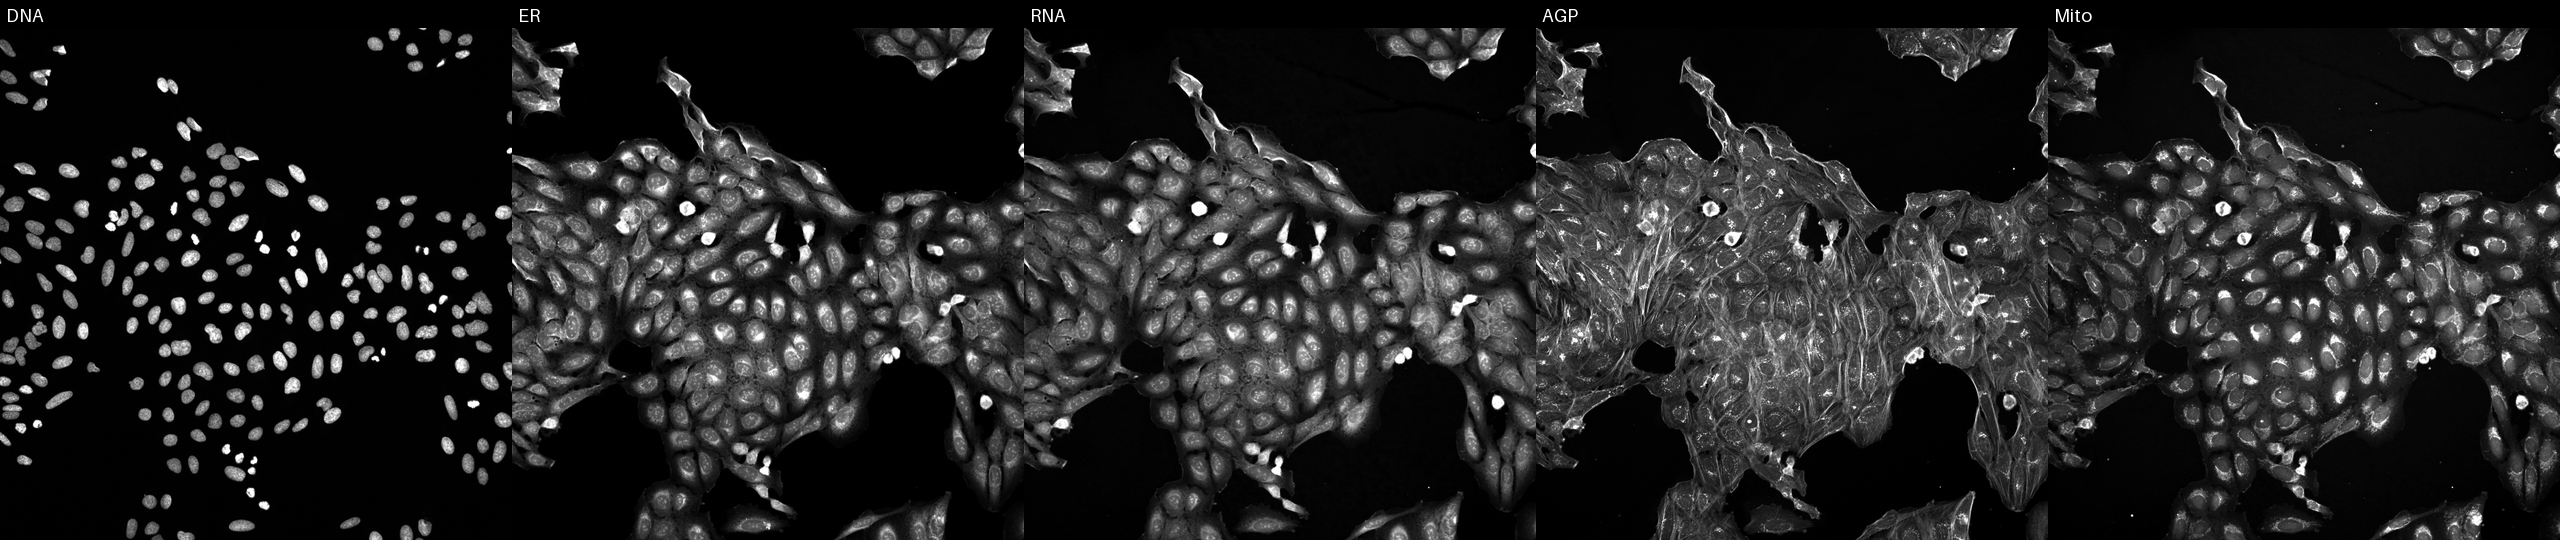
JUMP Cell Painting — TARGET2 plate. U2OS cells treated with a small-molecule compound (InChIKey ZQPXNYLXYNRFNP-UHFFFAOYSA-N) [SMILES: O=[N+]([O-])c1ccc2[nH]c(COCc3nc4cc([N+](=O)[O-])ccc4[nH]3)nc2c1] (JUMP id JCP2022_115049). From left to right: Hoechst 33342, concanavalin A, SYTO 14, phalloidin and WGA, MitoTracker. Source 5, plate ACPJUM051, well C14.